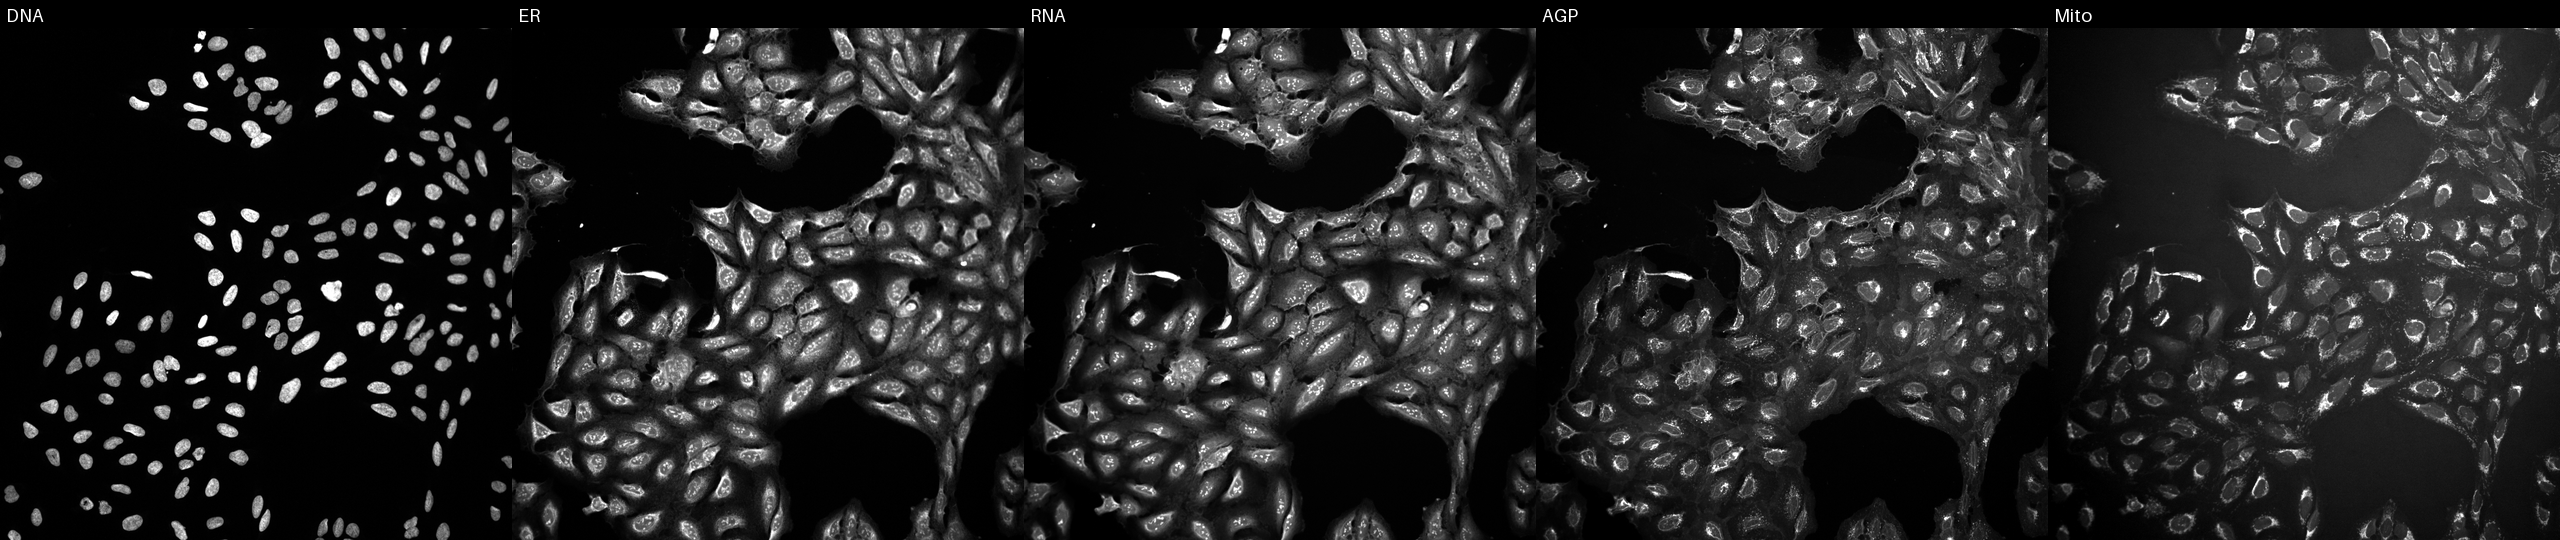
This image strip shows the five Cell Painting channels for a single field of U2OS cells exposed to a small-molecule compound (InChIKey PIWKPBJCKXDKJR-UHFFFAOYSA-N) (JUMP id JCP2022_068901). From left to right: Hoechst 33342, concanavalin A, SYTO 14, phalloidin and WGA, MitoTracker.